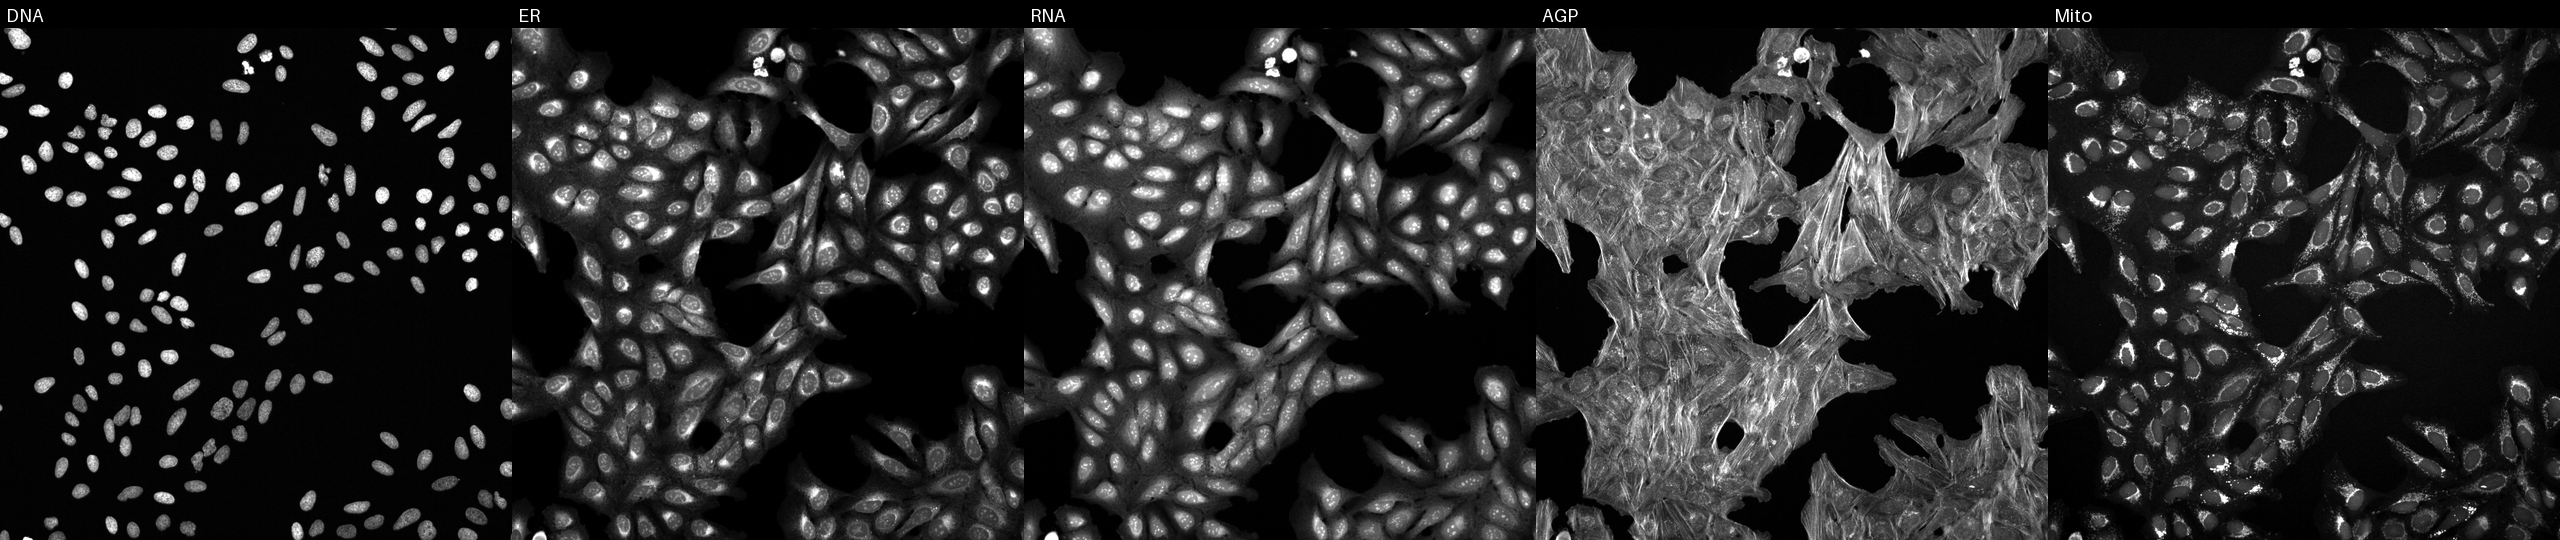
Five-channel Cell Painting image of U2OS cells exposed to a small-molecule compound (InChIKey MOTYRJXEYVMLPJ-UHFFFAOYSA-N) [SMILES: Cc1ccc(-c2ccc(OCCNC(=O)CC3CCCCC3)nn2)cc1] (JUMP id JCP2022_055559). Channels (left→right): DNA (nuclei); ER (endoplasmic reticulum); RNA (nucleoli and cytoplasmic RNA); AGP (actin cytoskeleton, Golgi, and plasma membrane); Mito (mitochondria).